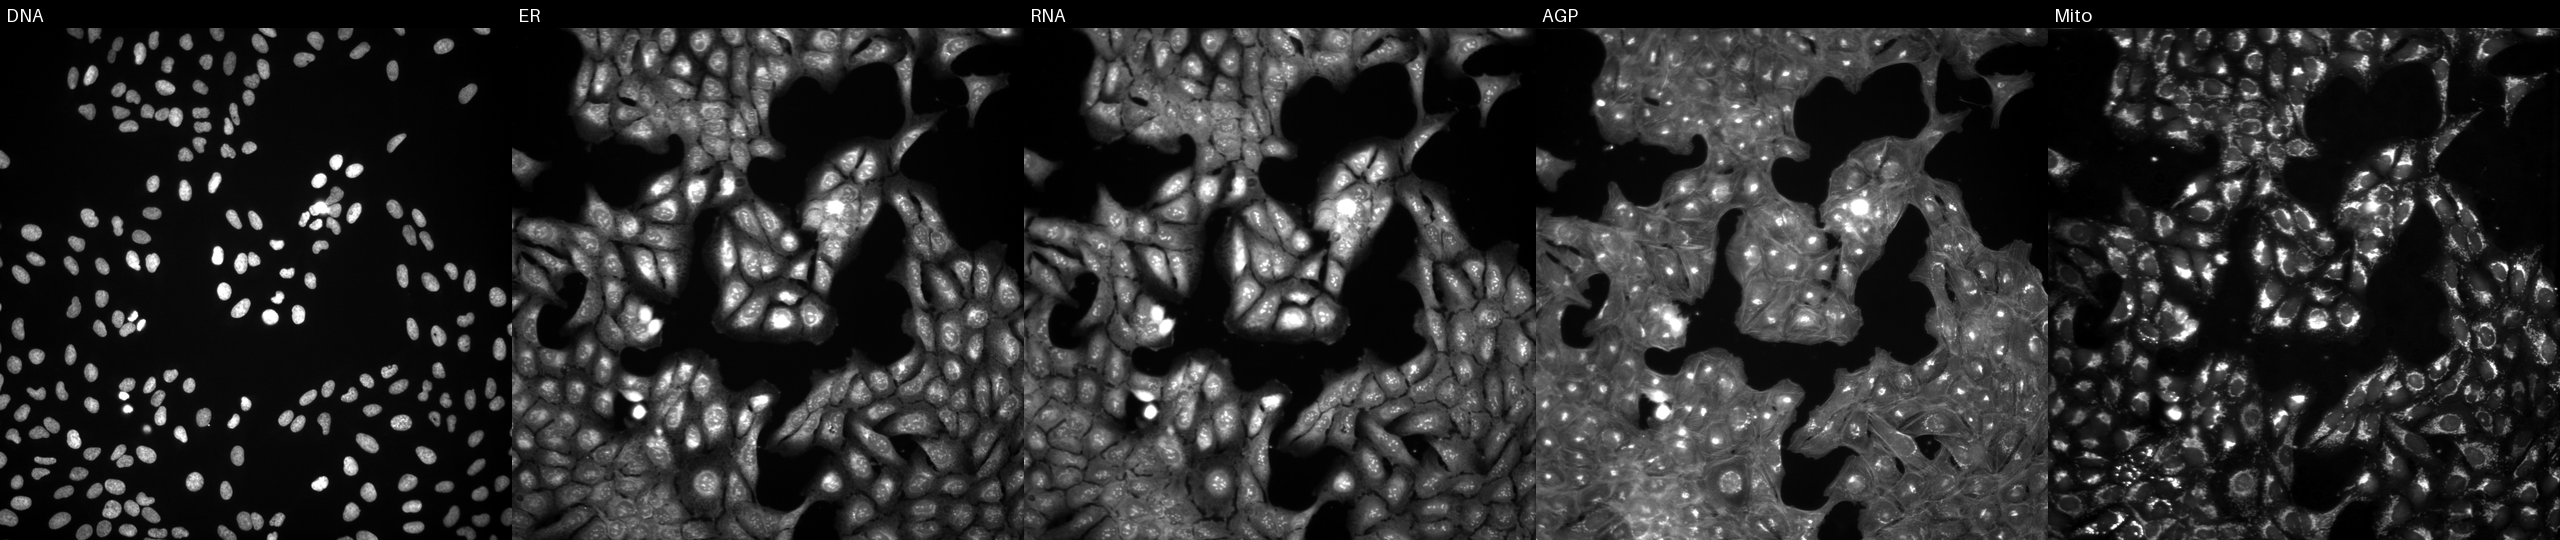
JUMP Cell Painting — TARGET2 plate. U2OS cells perturbed with a small-molecule compound (InChIKey SBDNJUWAMKYJOX-UHFFFAOYSA-N) [SMILES: Cc1ccc(Cl)c(Nc2ccccc2C(=O)O)c1Cl]. Channels (left→right): Hoechst 33342, concanavalin A, SYTO 14, phalloidin and WGA, MitoTracker.